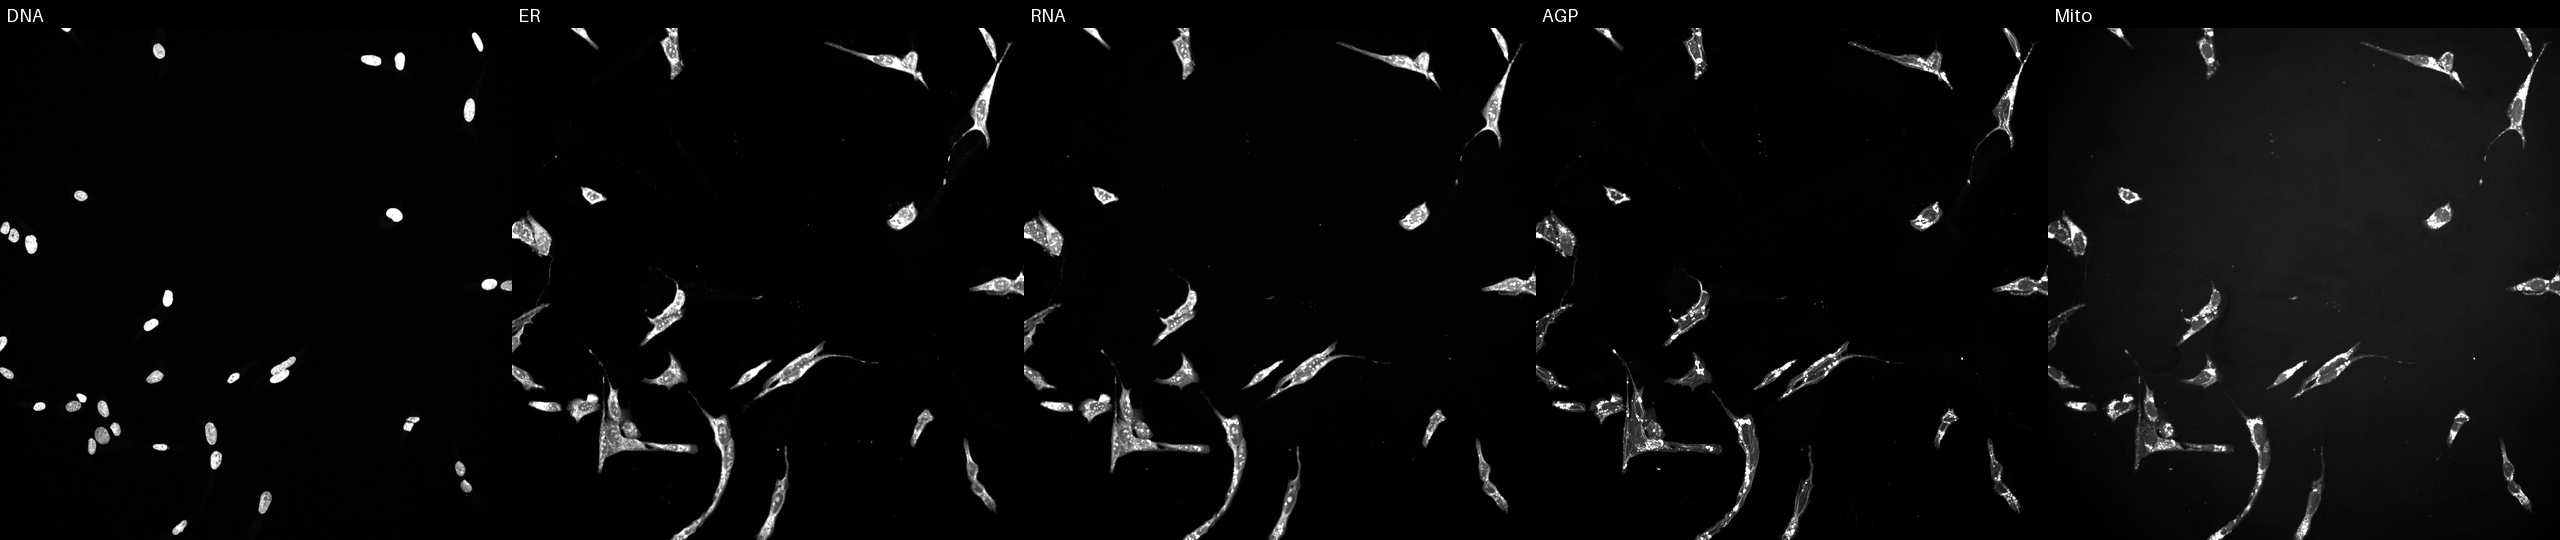
High-content fluorescence microscopy (Cell Painting). Cell line: U2OS. Perturbation: exposed to a small-molecule compound (InChIKey DPJNKUOXBZSZAI-UHFFFAOYSA-N) [SMILES: CCCc1cc(C)[nH]c(=O)c1CNC(=O)c1cc(-c2ccc(N3CCN(C(C)C)CC3)nc2)cc2c1cnn2C(C)C] (JUMP id JCP2022_017377). The five panels, left to right, show DNA (nuclei); ER (endoplasmic reticulum); RNA (nucleoli and cytoplasmic RNA); AGP (actin cytoskeleton, Golgi, and plasma membrane); Mito (mitochondria). Source 10, plate Dest210727-153003, well M05.